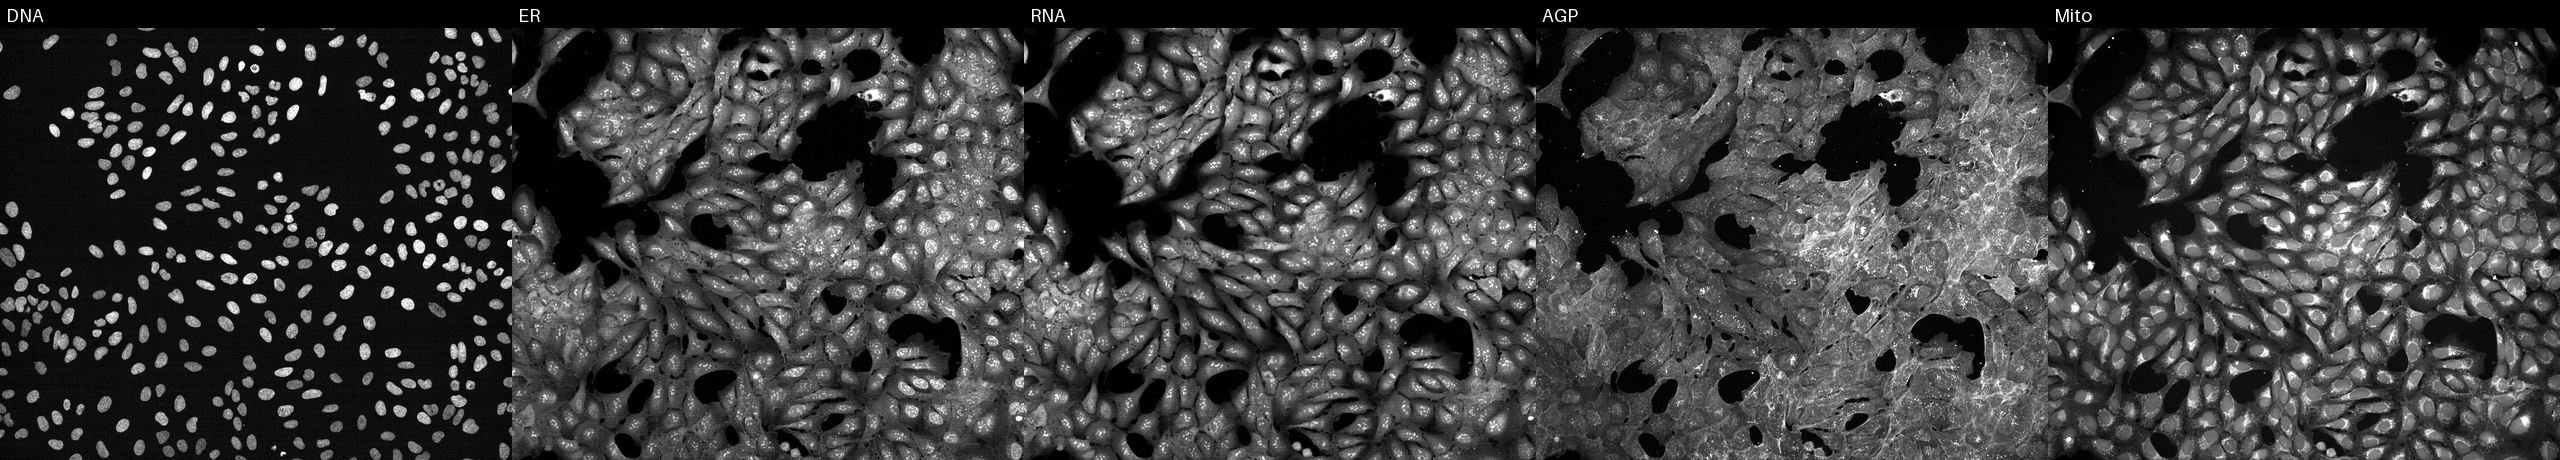
JUMP Cell Painting — TARGET2 plate. U2OS cells treated with a small-molecule compound (InChIKey LMEKQMALGUDUQG-UHFFFAOYSA-N) [SMILES: Cn1cnc([N+](=O)[O-])c1Sc1ncnc2[nH]cnc12]. Channels (left→right): DNA (nuclei); ER (endoplasmic reticulum); RNA (nucleoli and cytoplasmic RNA); AGP (actin cytoskeleton, Golgi, and plasma membrane); Mito (mitochondria). Source 7, plate CP2-SC1-25, well I08.